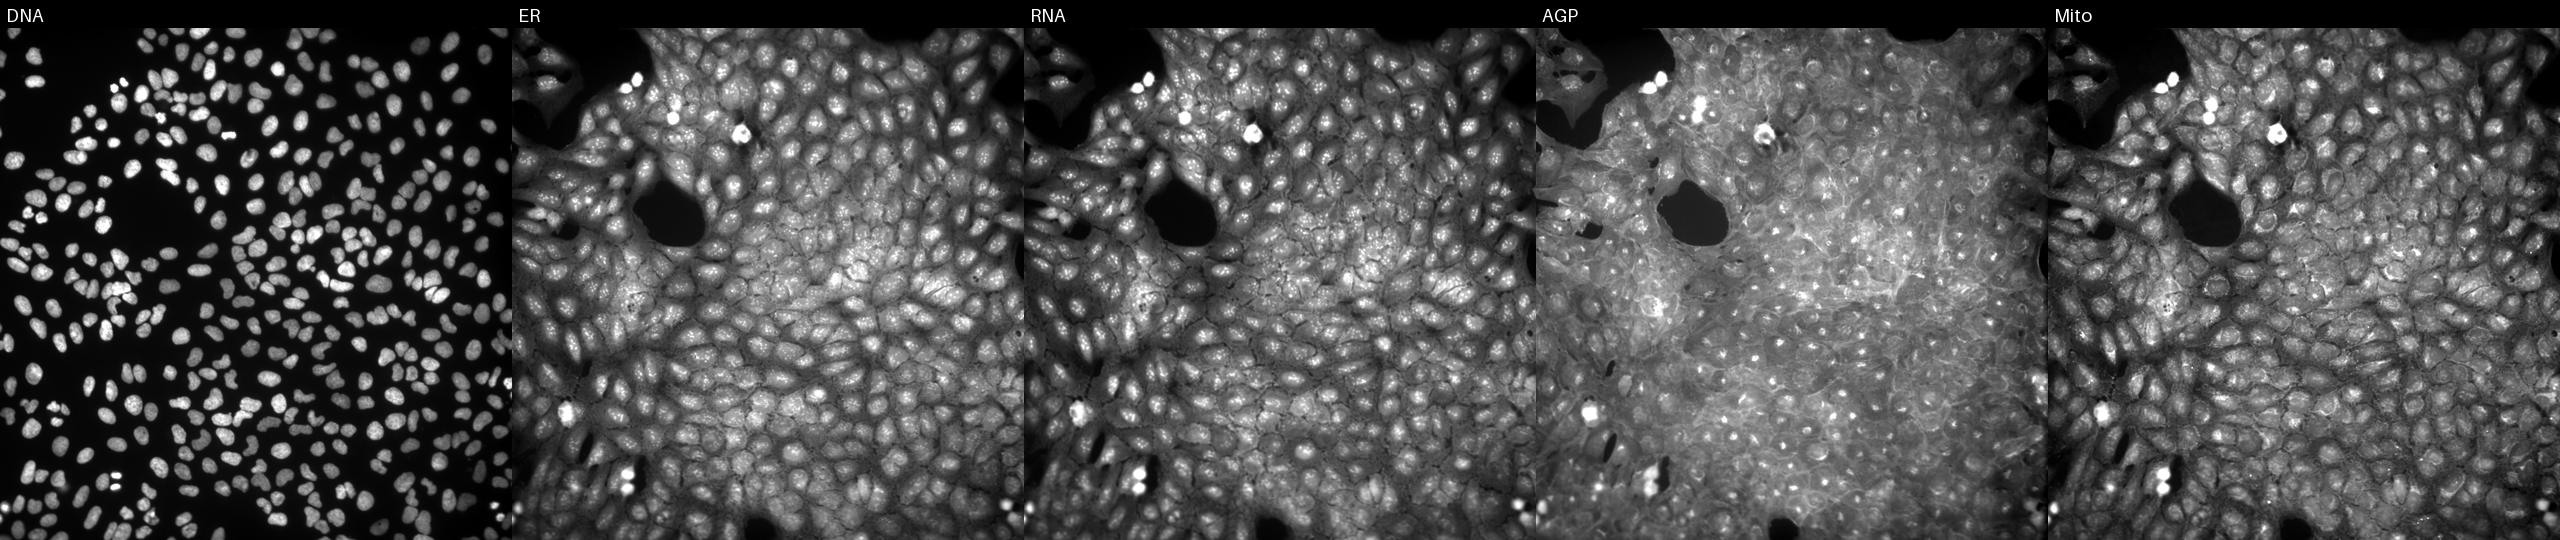
Channels (left→right): DNA (nuclei); ER (endoplasmic reticulum); RNA (nucleoli and cytoplasmic RNA); AGP (actin cytoskeleton, Golgi, and plasma membrane); Mito (mitochondria). U2OS osteosarcoma cells treated with DMSO vehicle only (negative control) (JUMP id JCP2022_033924). Cell Painting assay, JUMP-CP dataset. Source 9, plate GR00003382, well AB23.